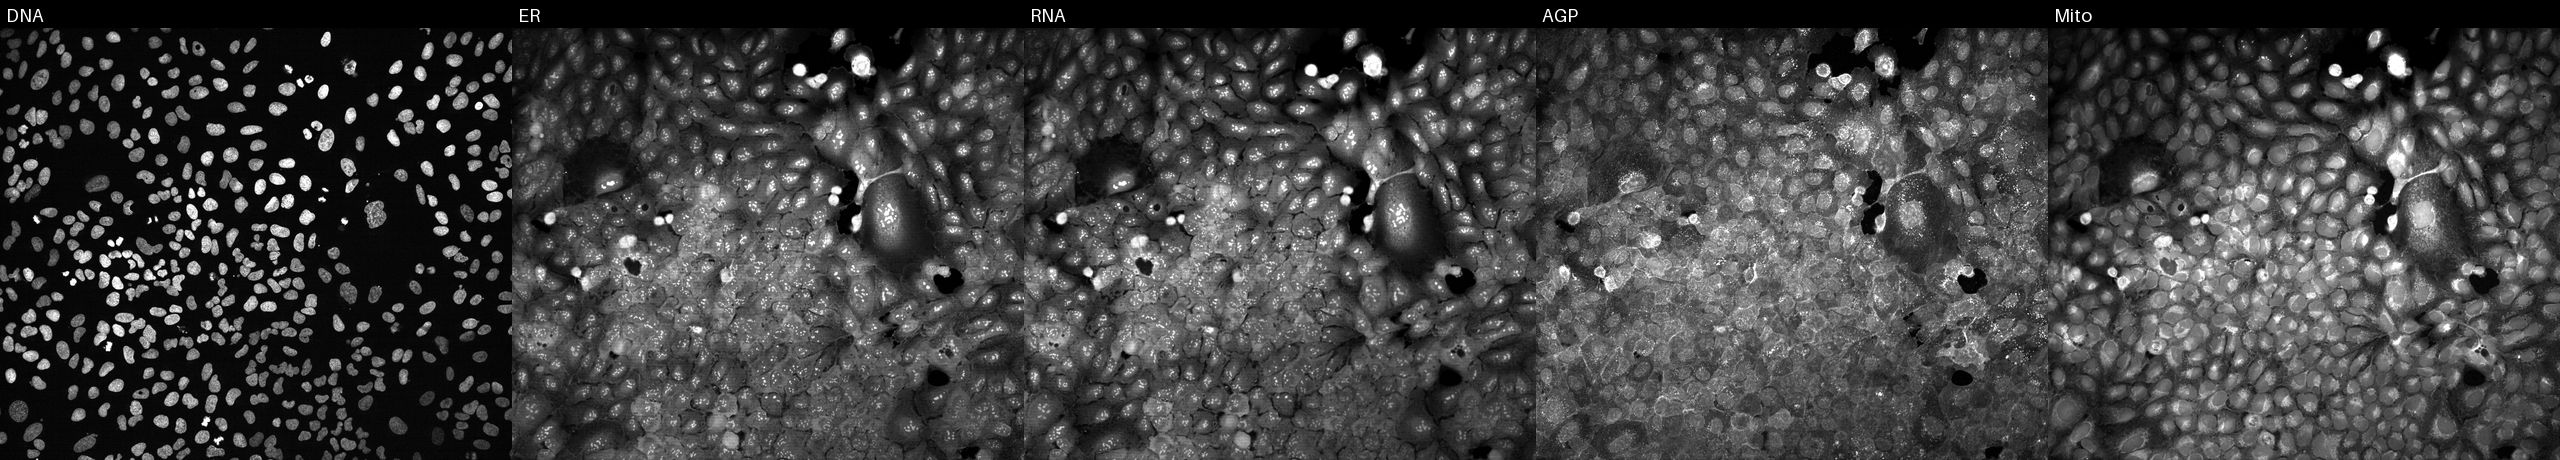
From left to right: Hoechst 33342, concanavalin A, SYTO 14, phalloidin and WGA, MitoTracker. U2OS osteosarcoma cells with TXNDC5 knocked out by CRISPR. Cell Painting assay, JUMP-CP dataset.